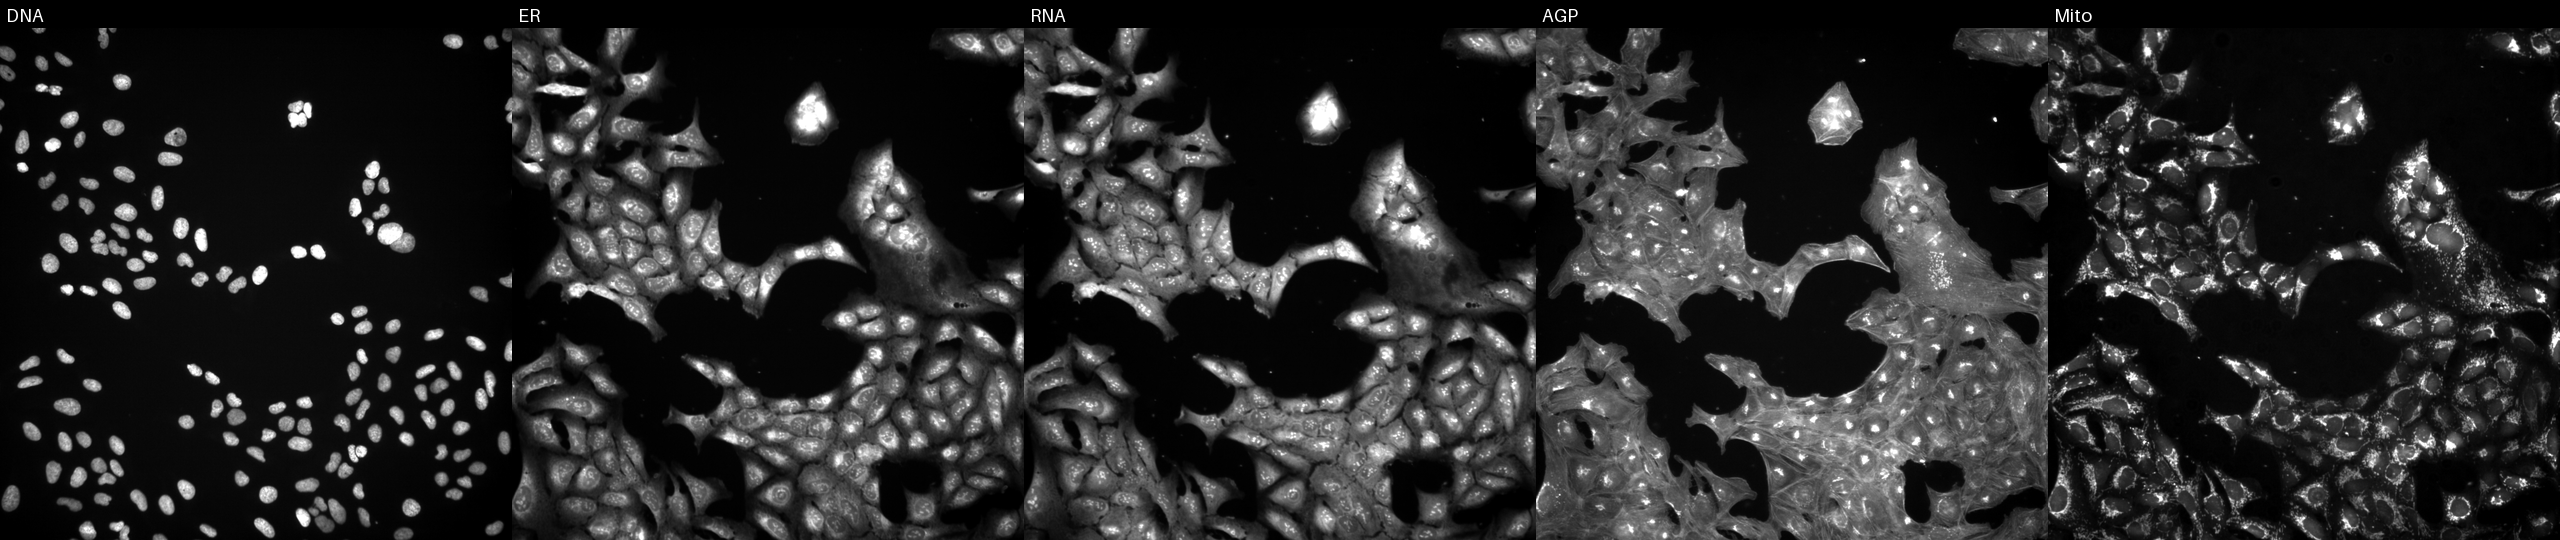
JUMP Cell Painting — COMPOUND plate. U2OS cells exposed to a small-molecule compound (InChIKey YZLAHMNRAJXDNZ-UHFFFAOYSA-N) (JUMP id JCP2022_111872). Panels show, left to right, Hoechst 33342, concanavalin A, SYTO 14, phalloidin and WGA, MitoTracker. Source 3, plate BR5867a3, well K11.